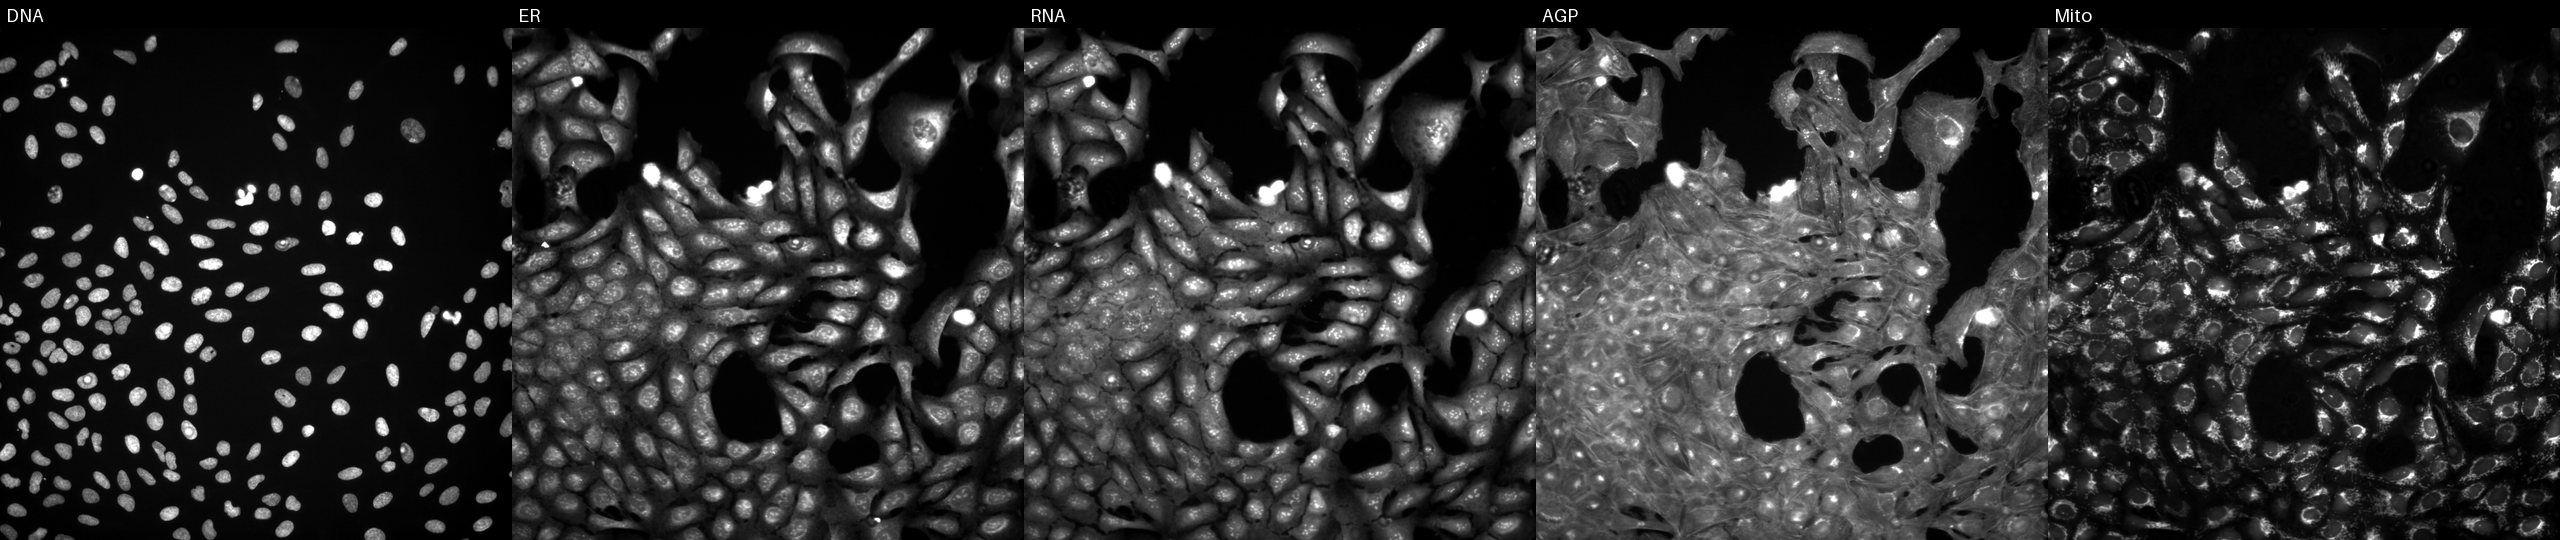
High-content fluorescence microscopy (Cell Painting). Cell line: U2OS. Perturbation: treated with a small-molecule compound (InChIKey PWKSKIMOESPYIA-UHFFFAOYSA-N). Panels show, left to right, DNA (nuclei); ER (endoplasmic reticulum); RNA (nucleoli and cytoplasmic RNA); AGP (actin cytoskeleton, Golgi, and plasma membrane); Mito (mitochondria). Source 3, plate JCPQC051, well A10.